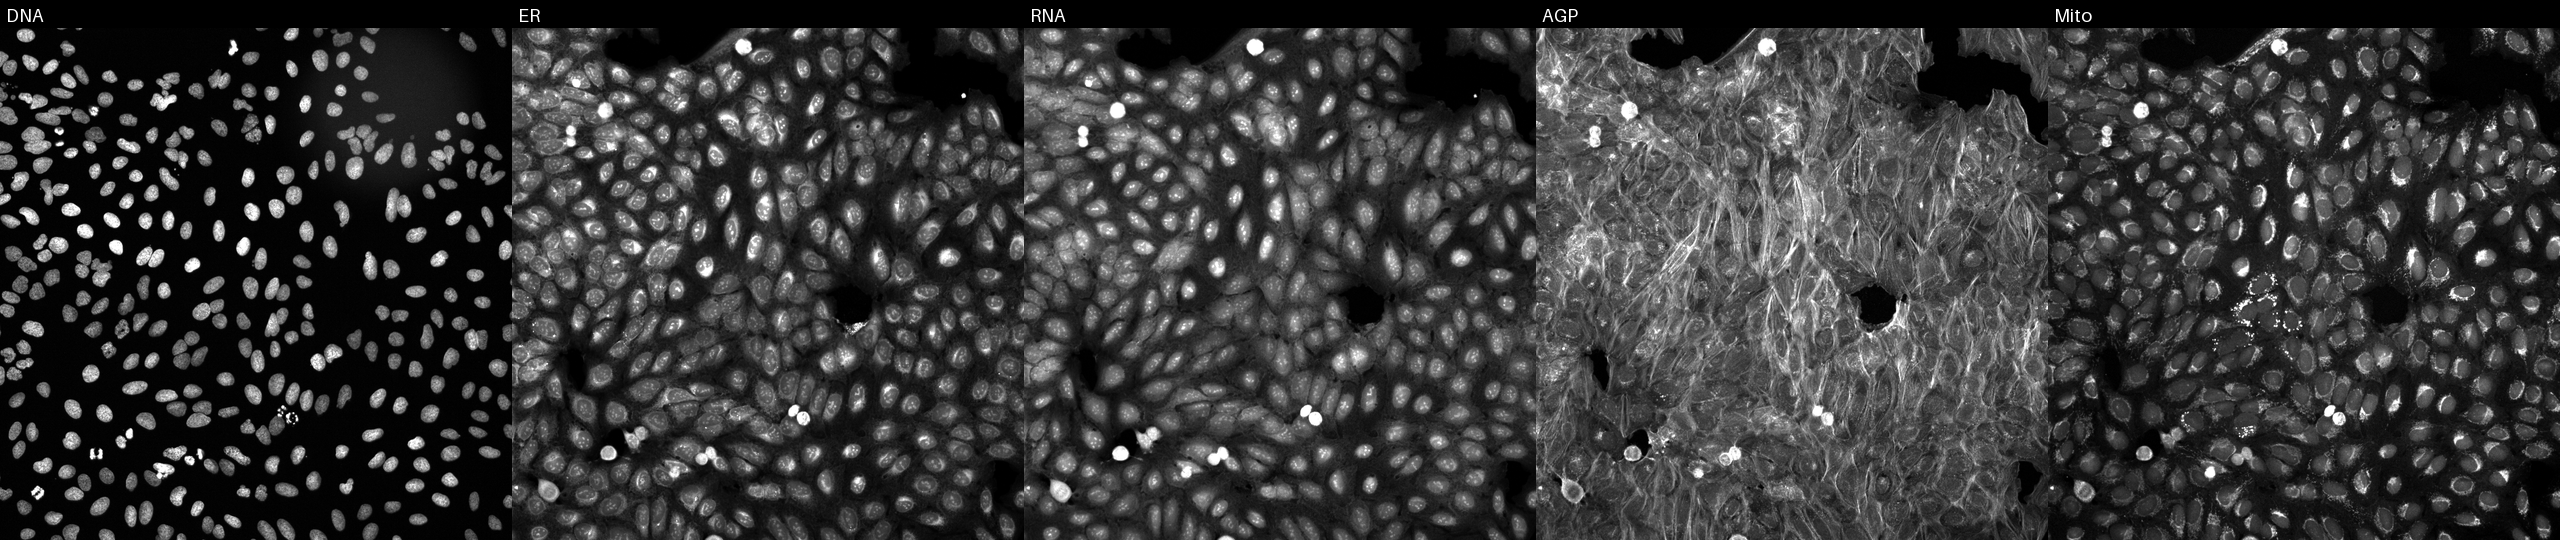
U2OS cells, Cell Painting assay, perturbed with a small-molecule compound (InChIKey LENZDBCJOHFCAS-UHFFFAOYSA-N) (JUMP id JCP2022_048928). Channels (left→right): DNA (nuclei); ER (endoplasmic reticulum); RNA (nucleoli and cytoplasmic RNA); AGP (actin cytoskeleton, Golgi, and plasma membrane); Mito (mitochondria). Each panel is percentile-stretched 16-bit fluorescence. Source 6, plate 110000294901, well F02.